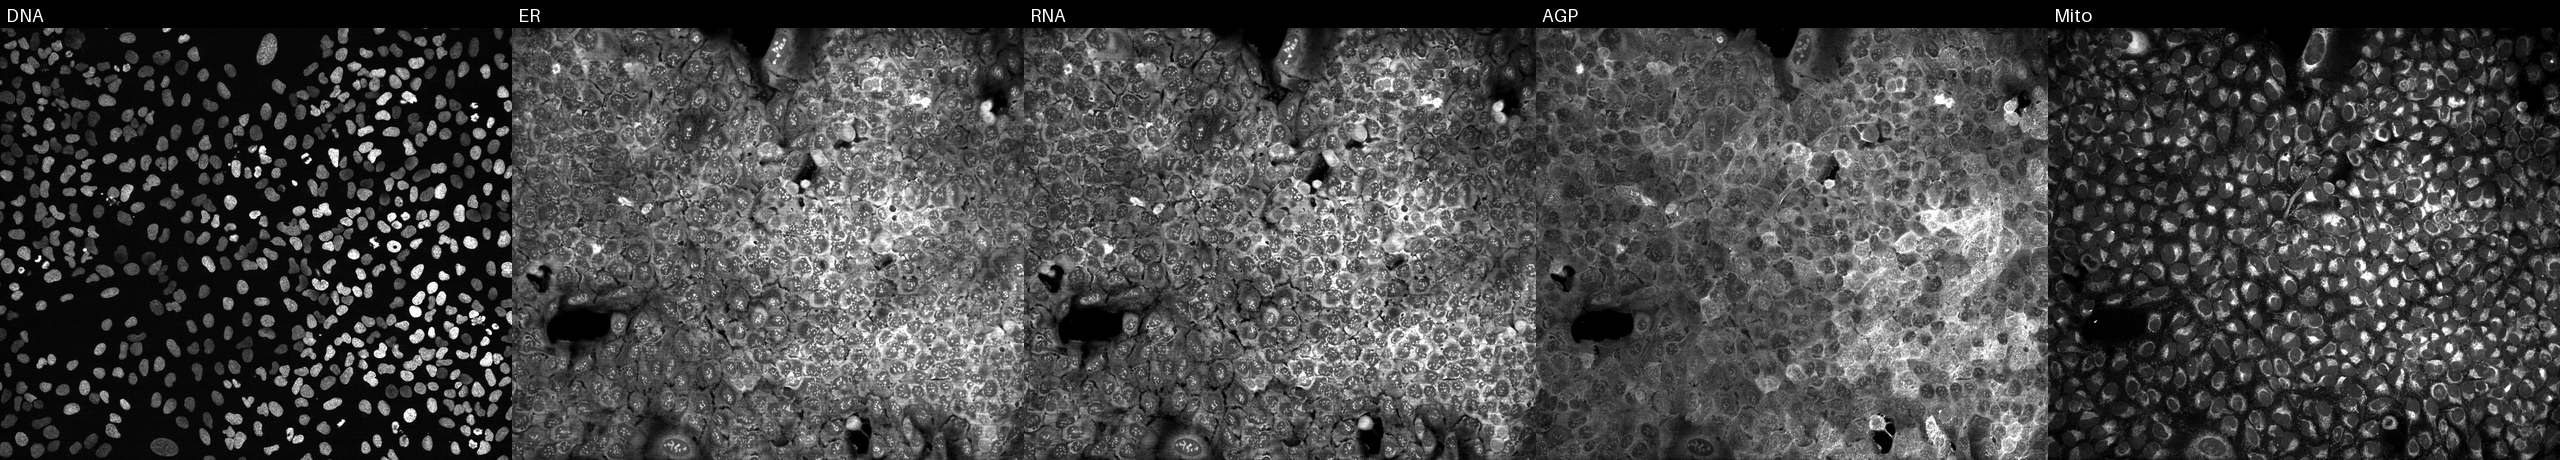
JUMP Cell Painting — CRISPR plate. U2OS cells with no CRISPR guide (negative control). Channels (left→right): DNA, ER, RNA, AGP, and Mito. Source 13, plate CP-CC9-R3-02, well E02.